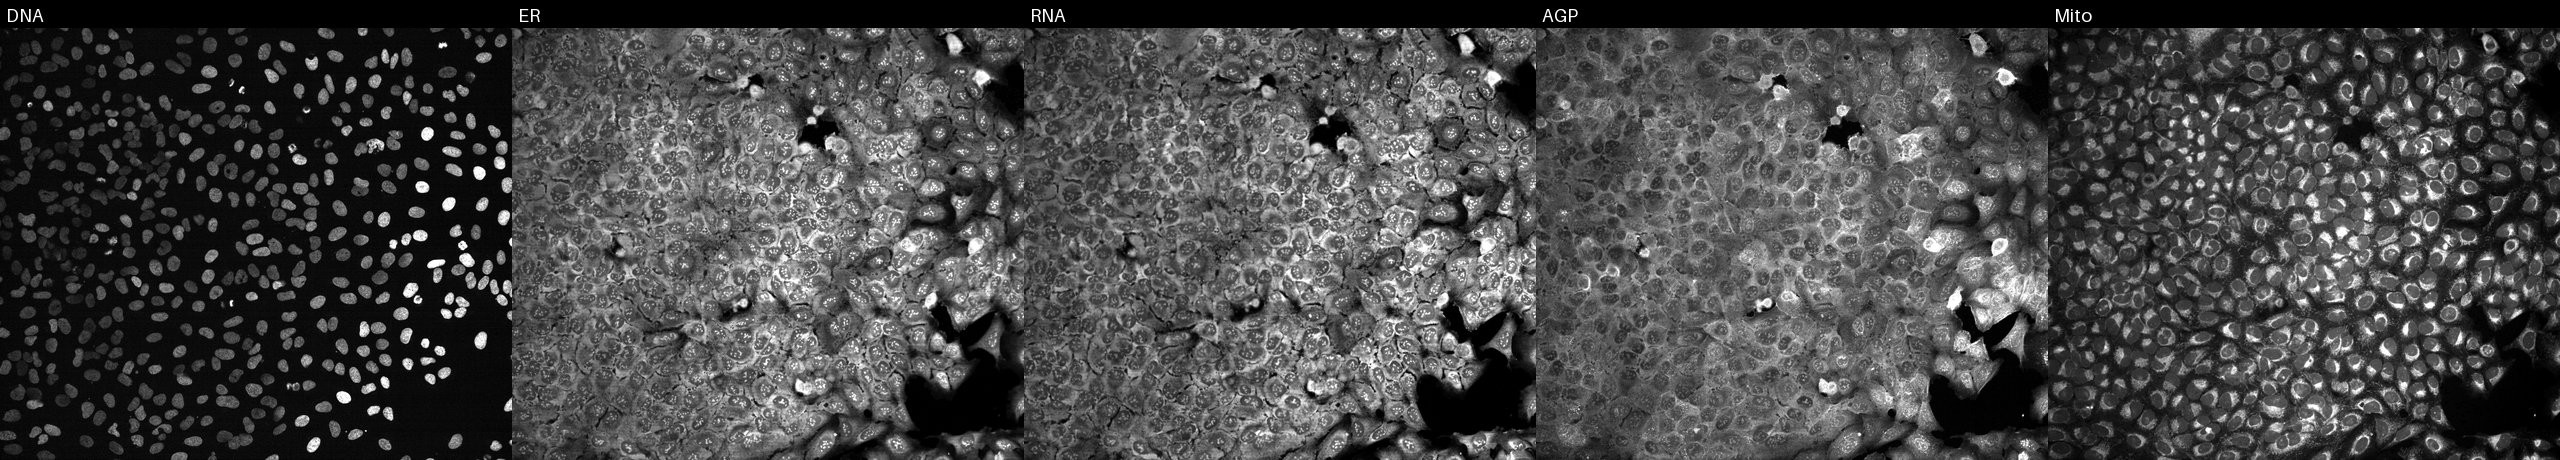
From left to right: Hoechst 33342, concanavalin A, SYTO 14, phalloidin and WGA, MitoTracker. U2OS osteosarcoma cells CRISPR-edited to disrupt ATP8B1. Cell Painting assay, JUMP-CP dataset. Source 13, plate CP-CC9-R4-03, well F08.